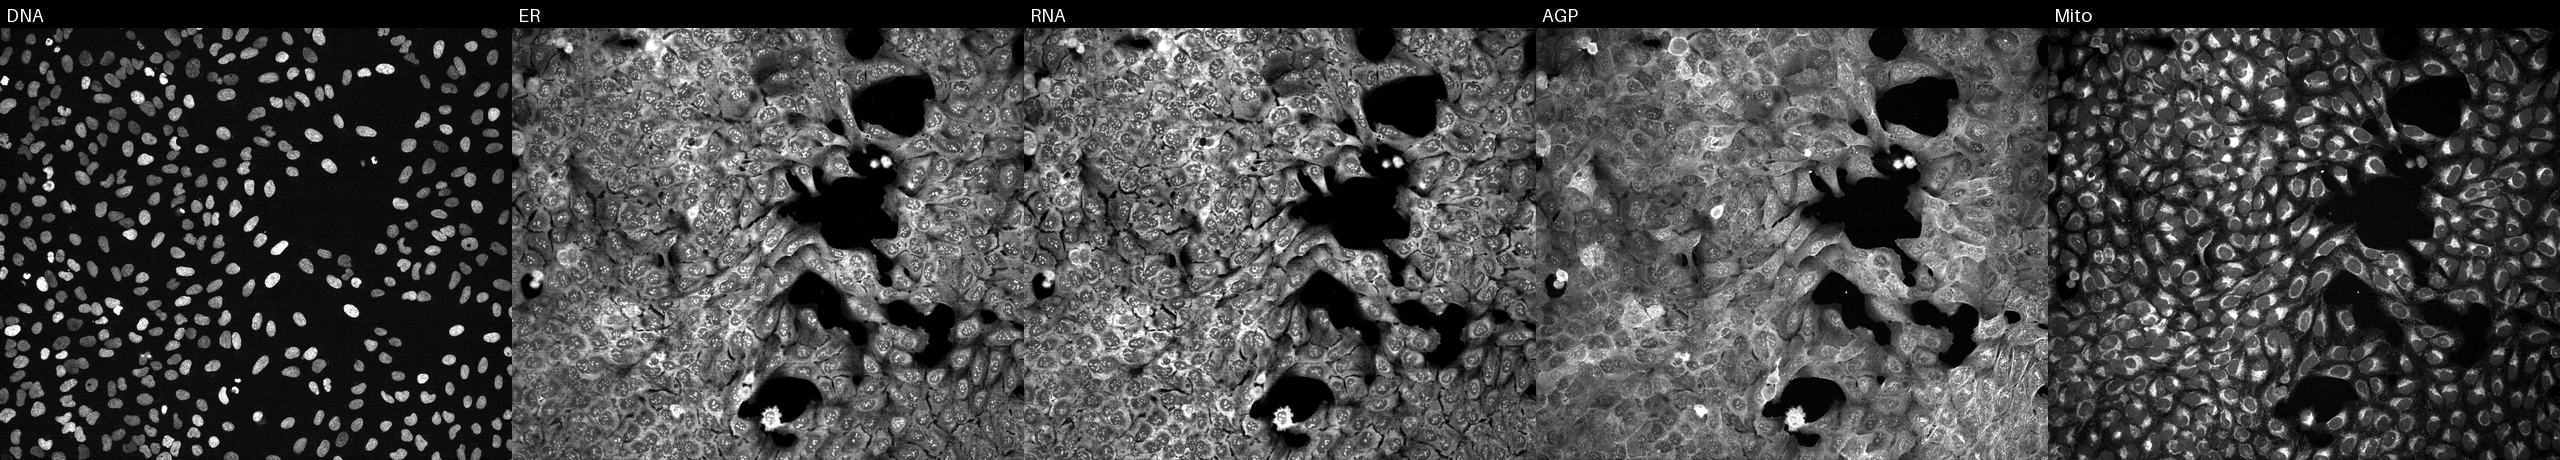
Five-channel Cell Painting image of U2OS cells CRISPR-edited to disrupt ABCG4. The five panels, left to right, show DNA, ER, RNA, AGP, and Mito. Source 13, plate CP-CC9-R4-03, well F22.